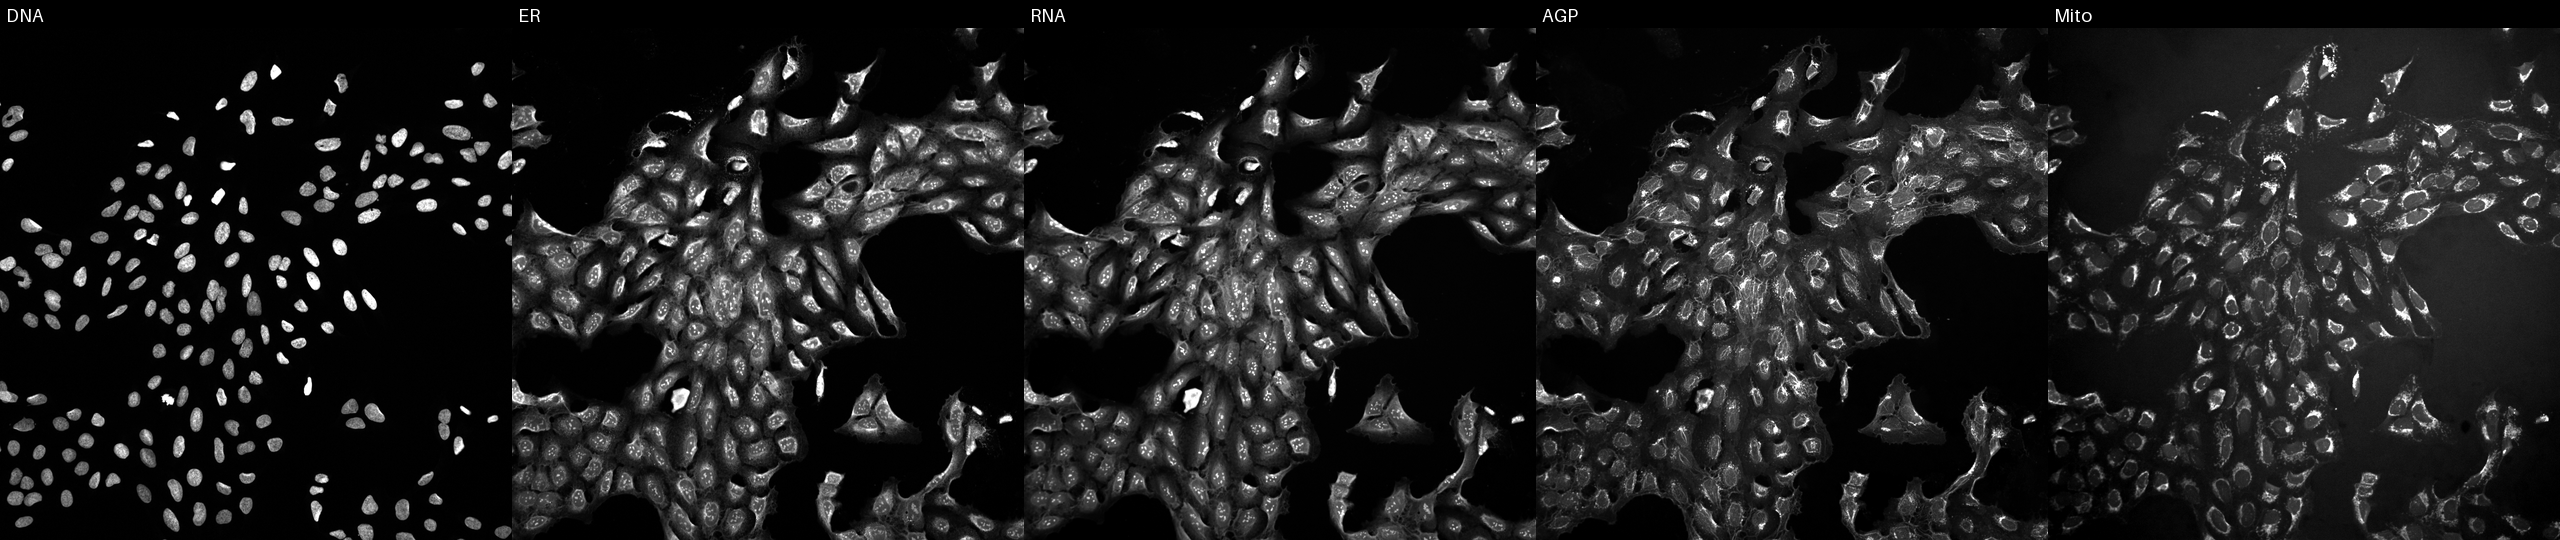
Panels show, left to right, DNA, ER, RNA, AGP, and Mito. U2OS osteosarcoma cells perturbed with a small-molecule compound (InChIKey VDQLKIBLTMPAHI-UHFFFAOYSA-N) (JUMP id JCP2022_093289). Cell Painting assay, JUMP-CP dataset. Source 10, plate Dest210803-153958, well B03.